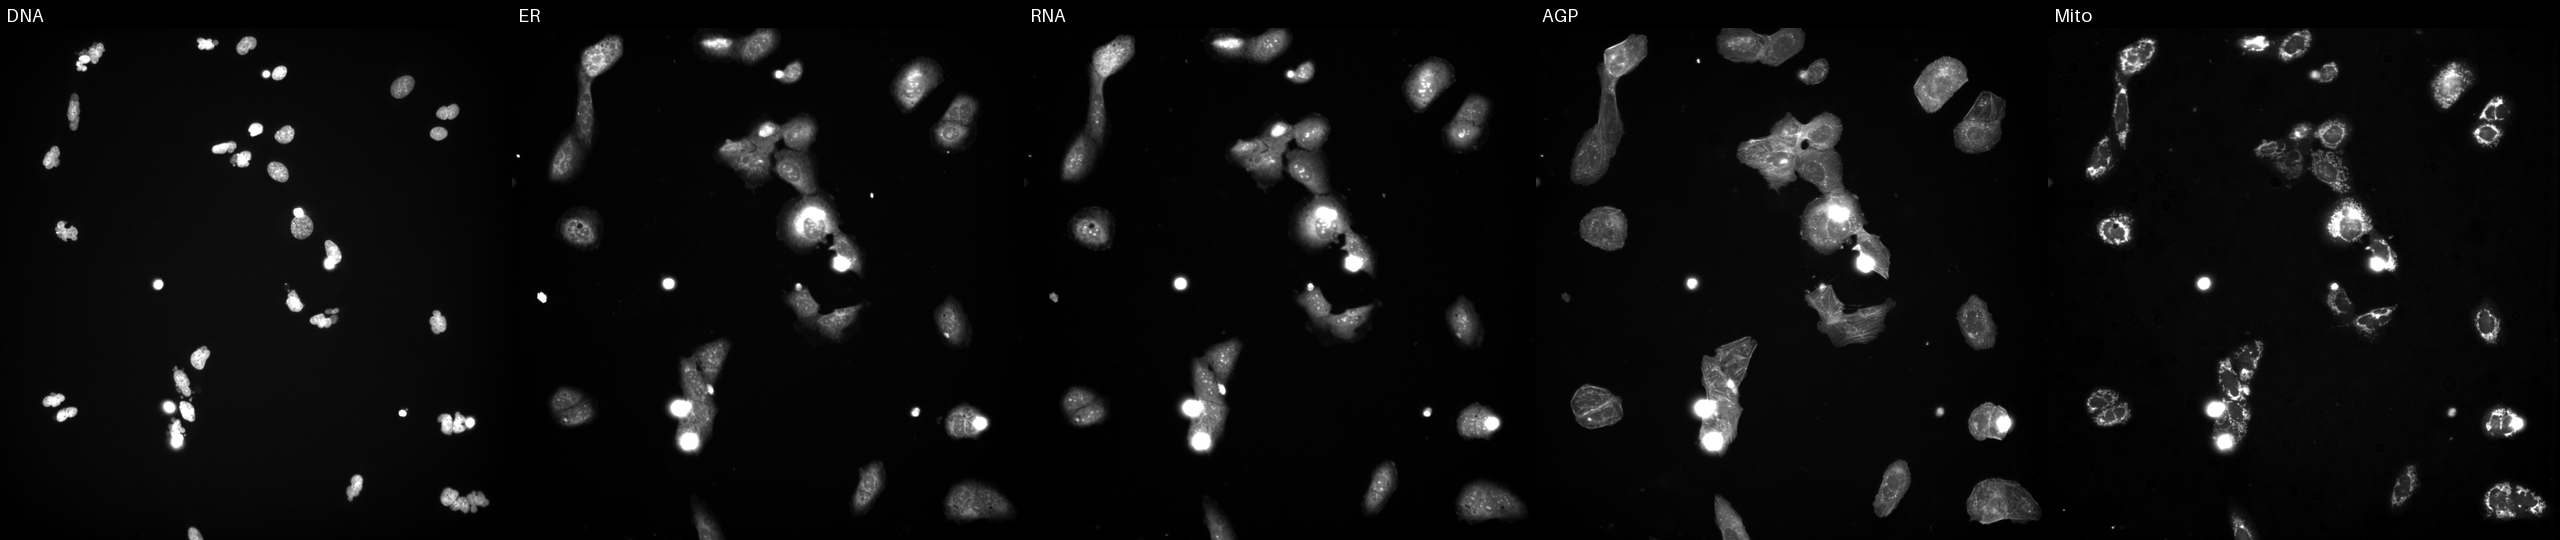
Five-channel Cell Painting image of U2OS cells exposed to a small-molecule compound (InChIKey CWHUFRVAEUJCEF-UHFFFAOYSA-N) (JUMP id JCP2022_013856). Panels show, left to right, DNA (nuclei); ER (endoplasmic reticulum); RNA (nucleoli and cytoplasmic RNA); AGP (actin cytoskeleton, Golgi, and plasma membrane); Mito (mitochondria). Source 3, plate JCPQC051, well G14.